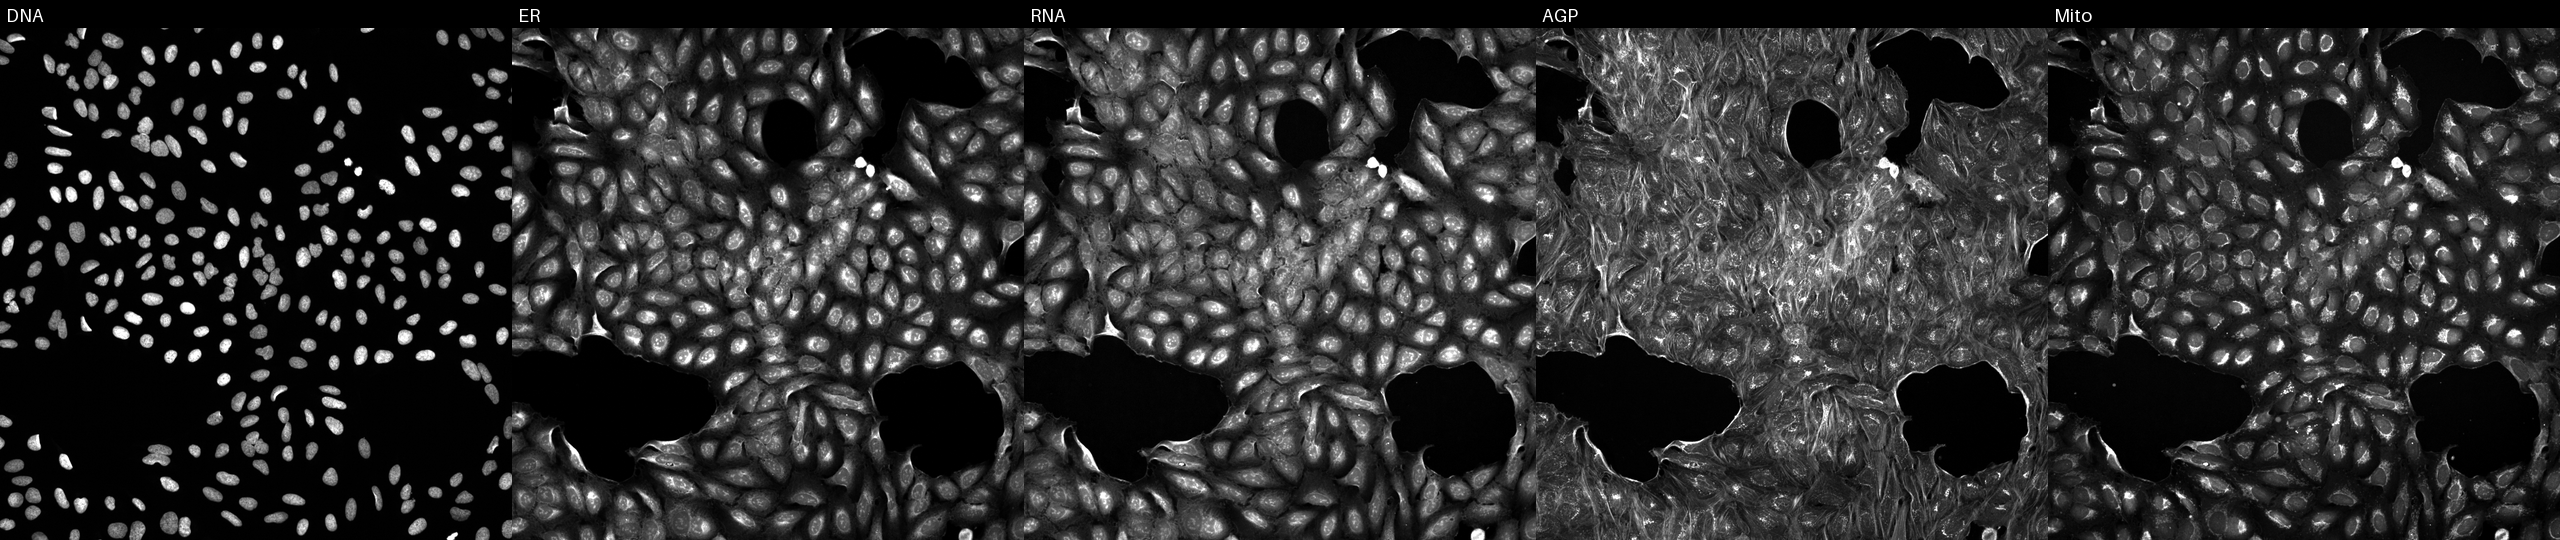
U2OS cells, Cell Painting assay, exposed to a small-molecule compound (InChIKey LPGBXHWIQNZEJB-UHFFFAOYSA-N). From left to right: DNA (nuclei); ER (endoplasmic reticulum); RNA (nucleoli and cytoplasmic RNA); AGP (actin cytoskeleton, Golgi, and plasma membrane); Mito (mitochondria). Each panel is percentile-stretched 16-bit fluorescence.